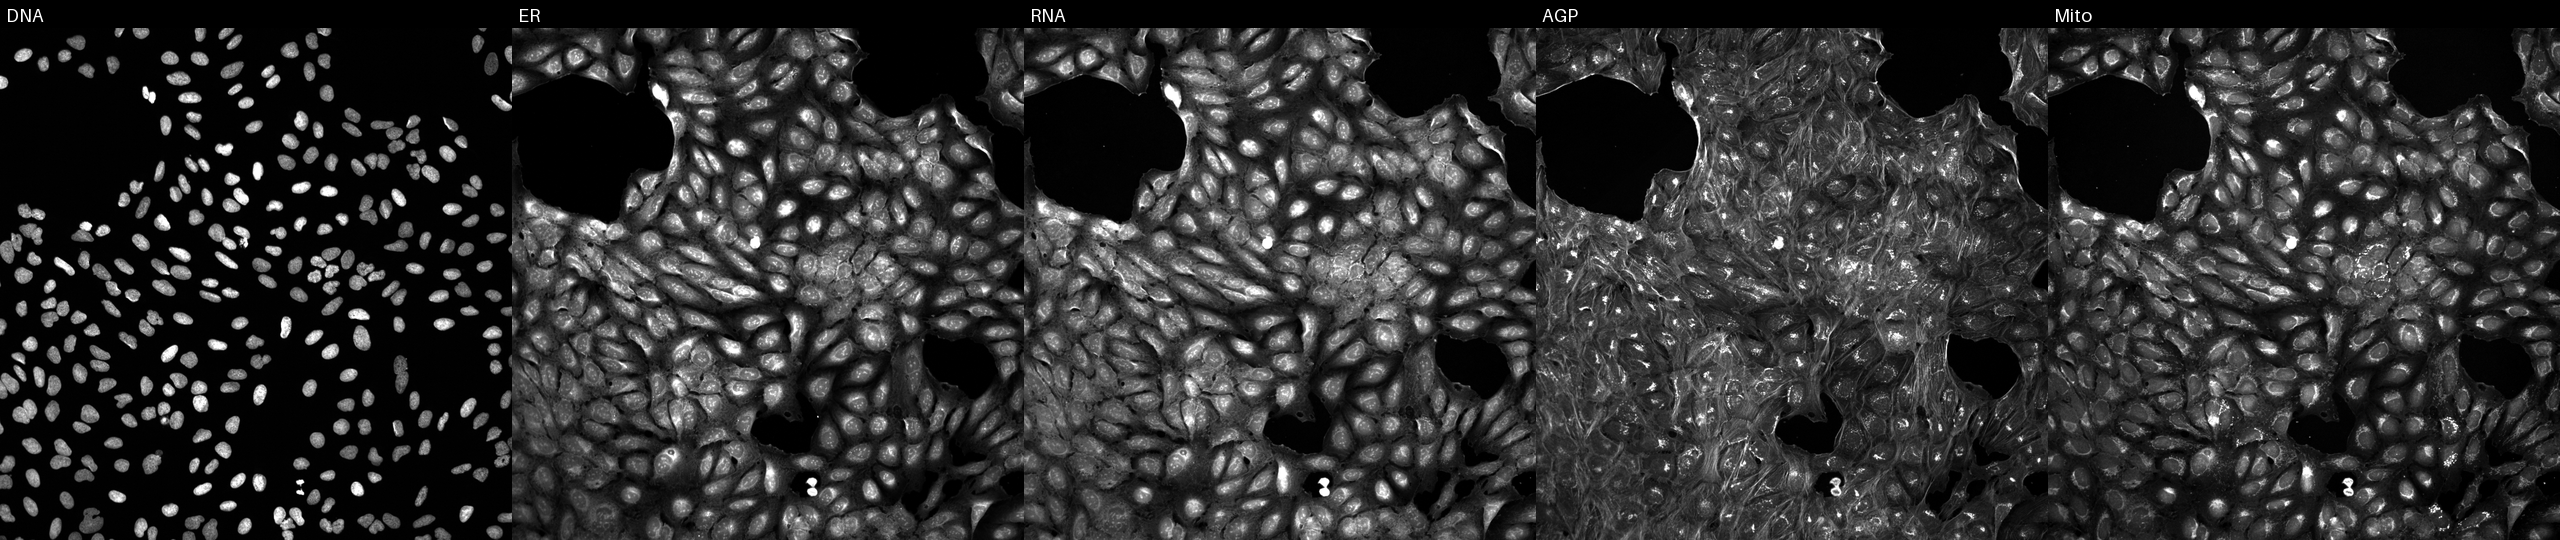
High-content fluorescence microscopy (Cell Painting). Cell line: U2OS. Perturbation: treated with a small-molecule compound. Channels (left→right): DNA (nuclei); ER (endoplasmic reticulum); RNA (nucleoli and cytoplasmic RNA); AGP (actin cytoskeleton, Golgi, and plasma membrane); Mito (mitochondria).